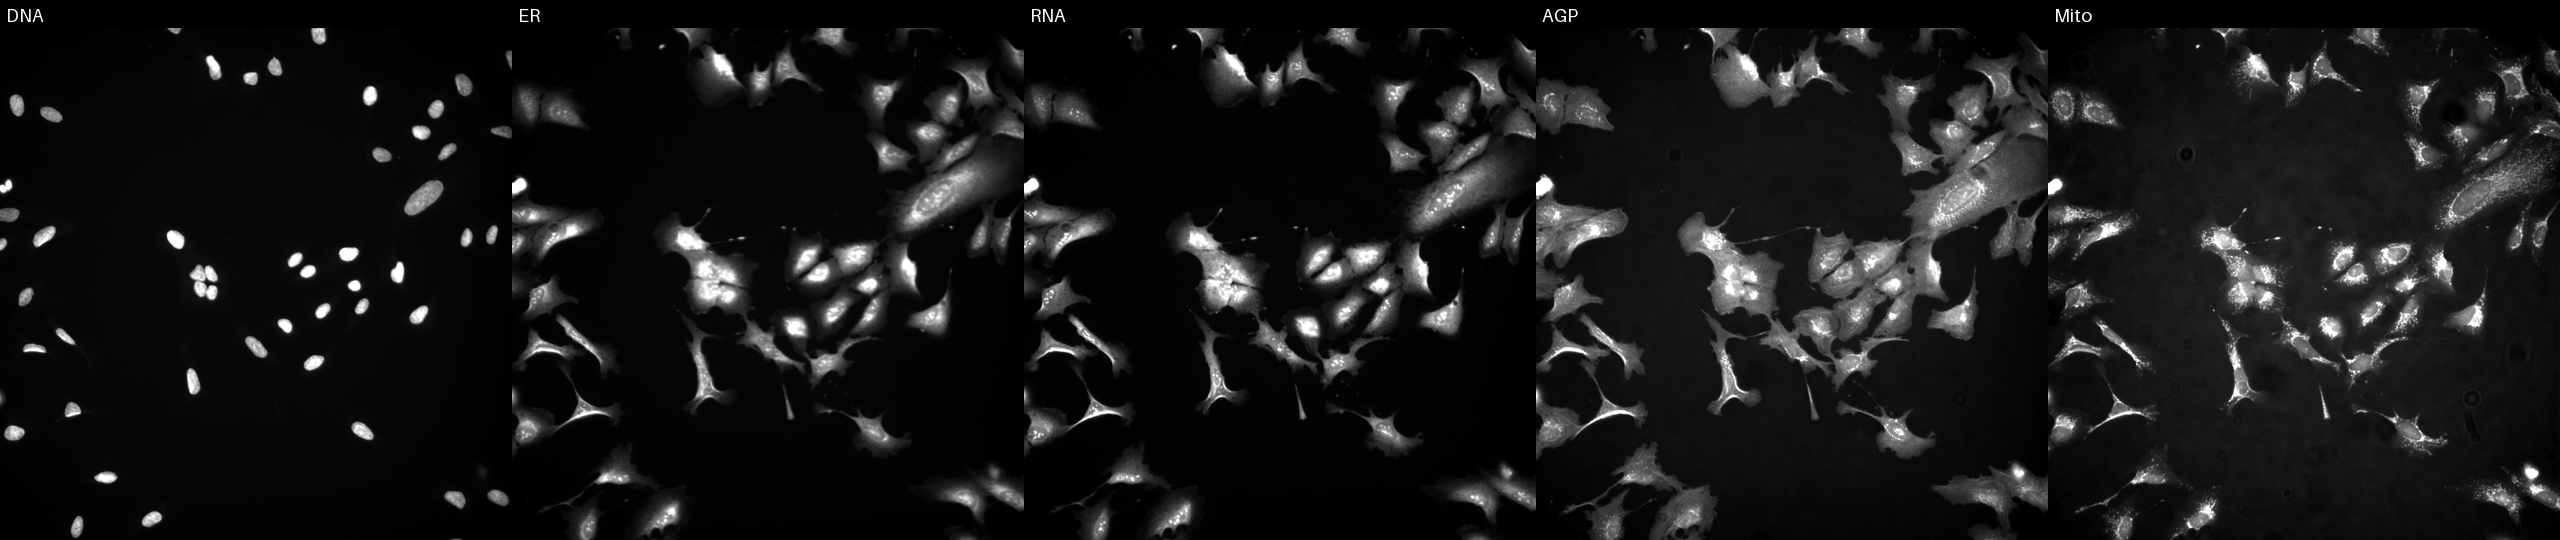
JUMP Cell Painting — ORF plate. U2OS cells overexpressing MLX via ORF transduction. The five panels, left to right, show DNA (nuclei); ER (endoplasmic reticulum); RNA (nucleoli and cytoplasmic RNA); AGP (actin cytoskeleton, Golgi, and plasma membrane); Mito (mitochondria). Source 4, plate BR00124787, well H14.